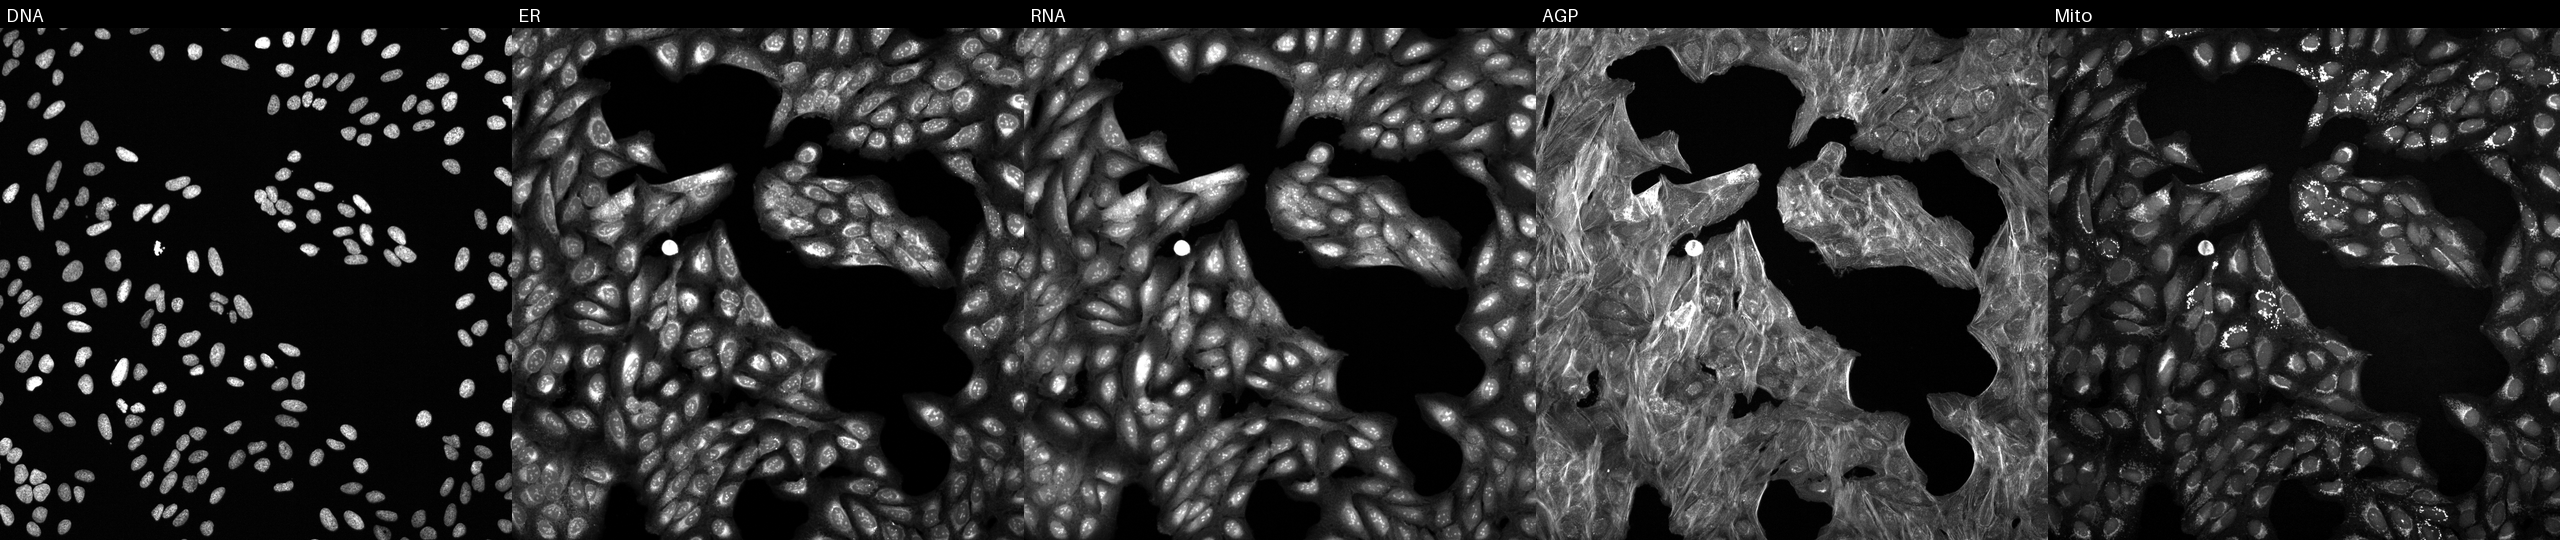
JUMP Cell Painting — TARGET2 plate. U2OS cells perturbed with a small-molecule compound (InChIKey BYBLEWFAAKGYCD-UHFFFAOYSA-N) [SMILES: Clc1ccc(COC(Cn2ccnc2)c2ccc(Cl)cc2Cl)c(Cl)c1] (JUMP id JCP2022_009419). The five panels, left to right, show DNA, ER, RNA, AGP, and Mito. Source 6, plate 110000293093, well O03.